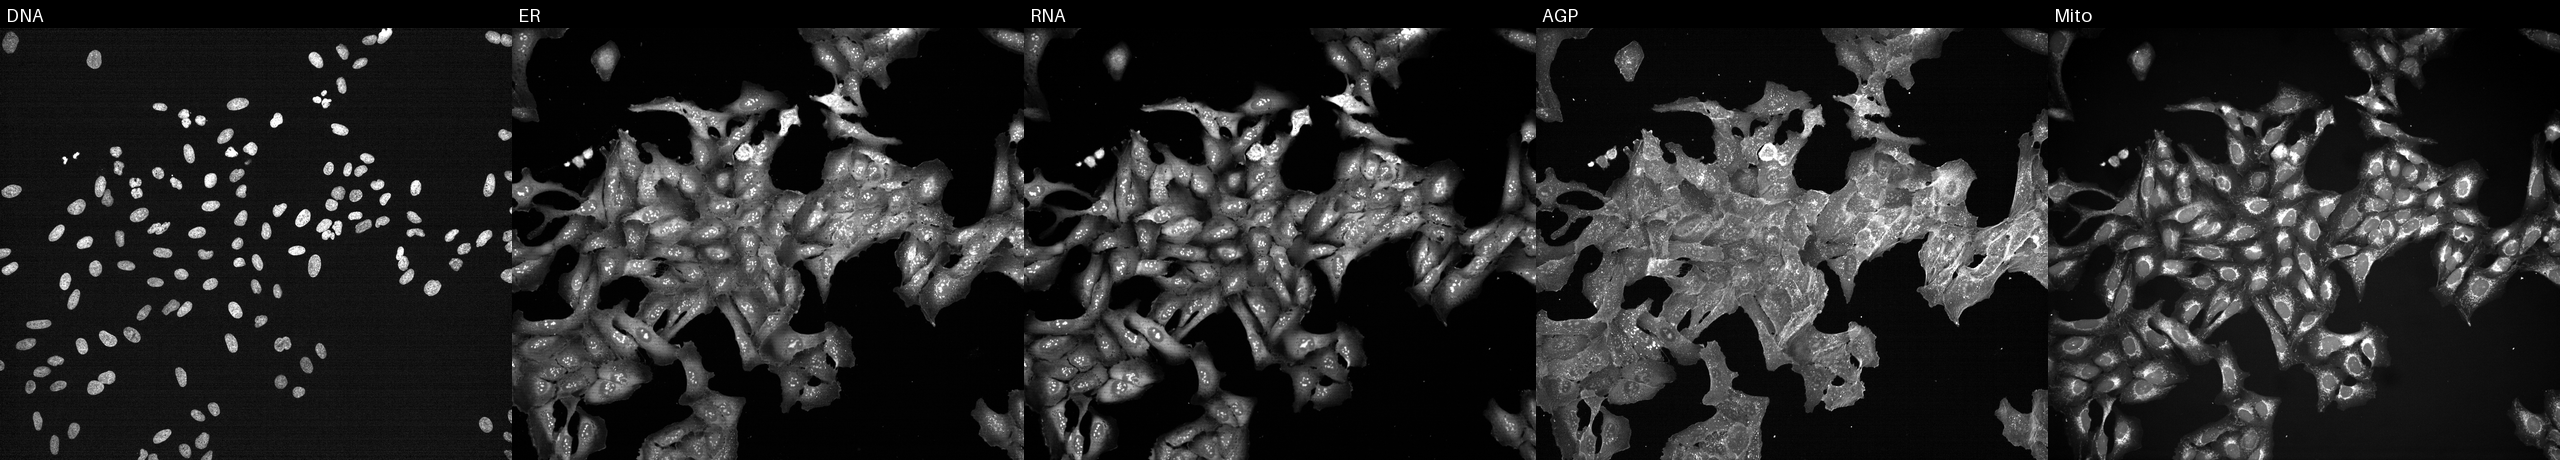
JUMP Cell Painting — TARGET2 plate. U2OS cells exposed to a small-molecule compound (InChIKey IPSSXIMJJXSJQB-UHFFFAOYSA-N) [SMILES: CCOC(=O)C(Cc1ccccc1)NC(=O)c1cc(Cl)c(OCCN2CCN(C)CC2)c(Cl)c1O] (JUMP id JCP2022_036614). Channels (left→right): DNA (nuclei); ER (endoplasmic reticulum); RNA (nucleoli and cytoplasmic RNA); AGP (actin cytoskeleton, Golgi, and plasma membrane); Mito (mitochondria). Source 7, plate CP3-SC1-25, well L05.